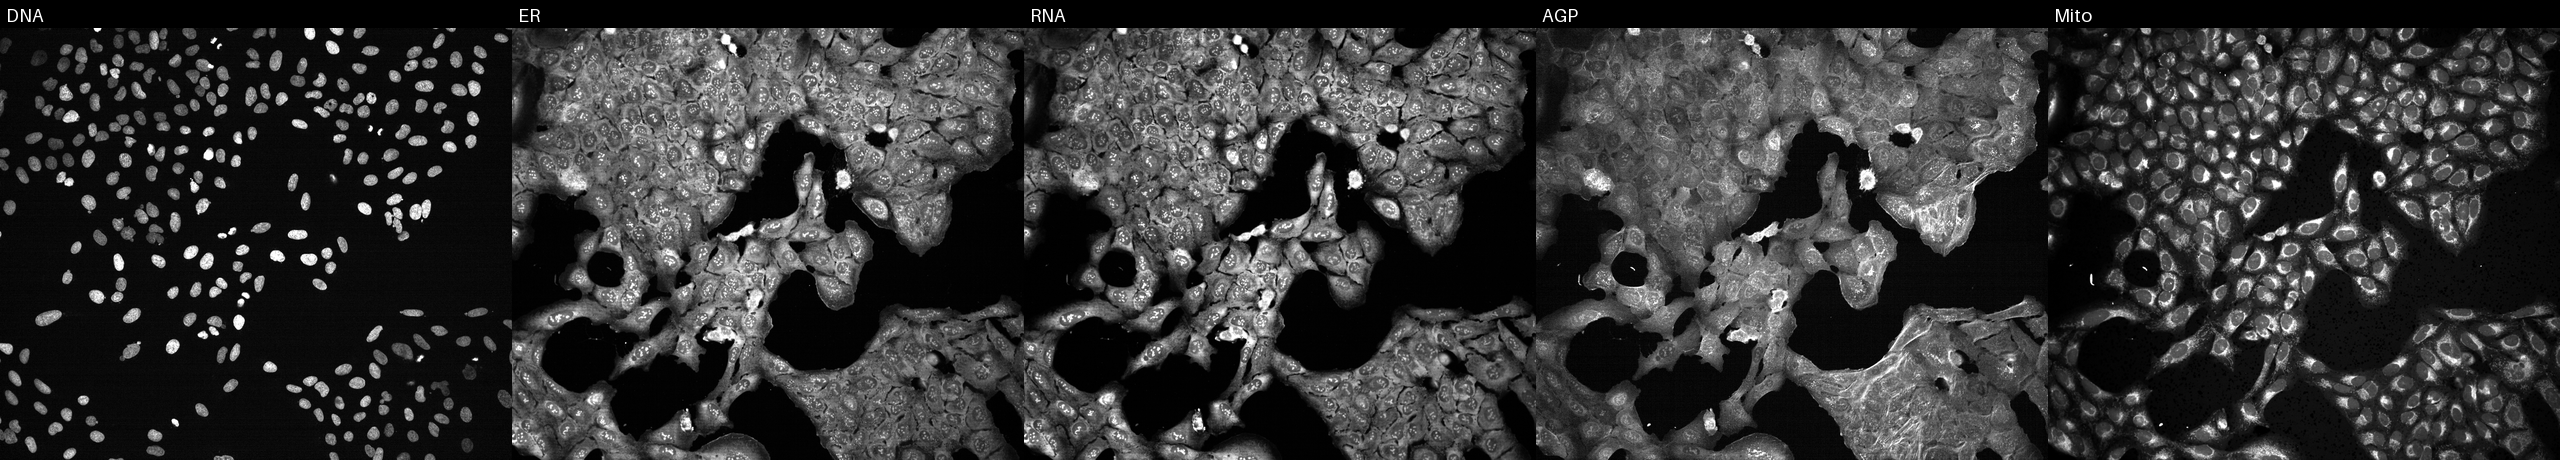
This image strip shows the five Cell Painting channels for a single field of U2OS cells CRISPR-edited to disrupt ACOXL. Panels show, left to right, DNA, ER, RNA, AGP, and Mito.